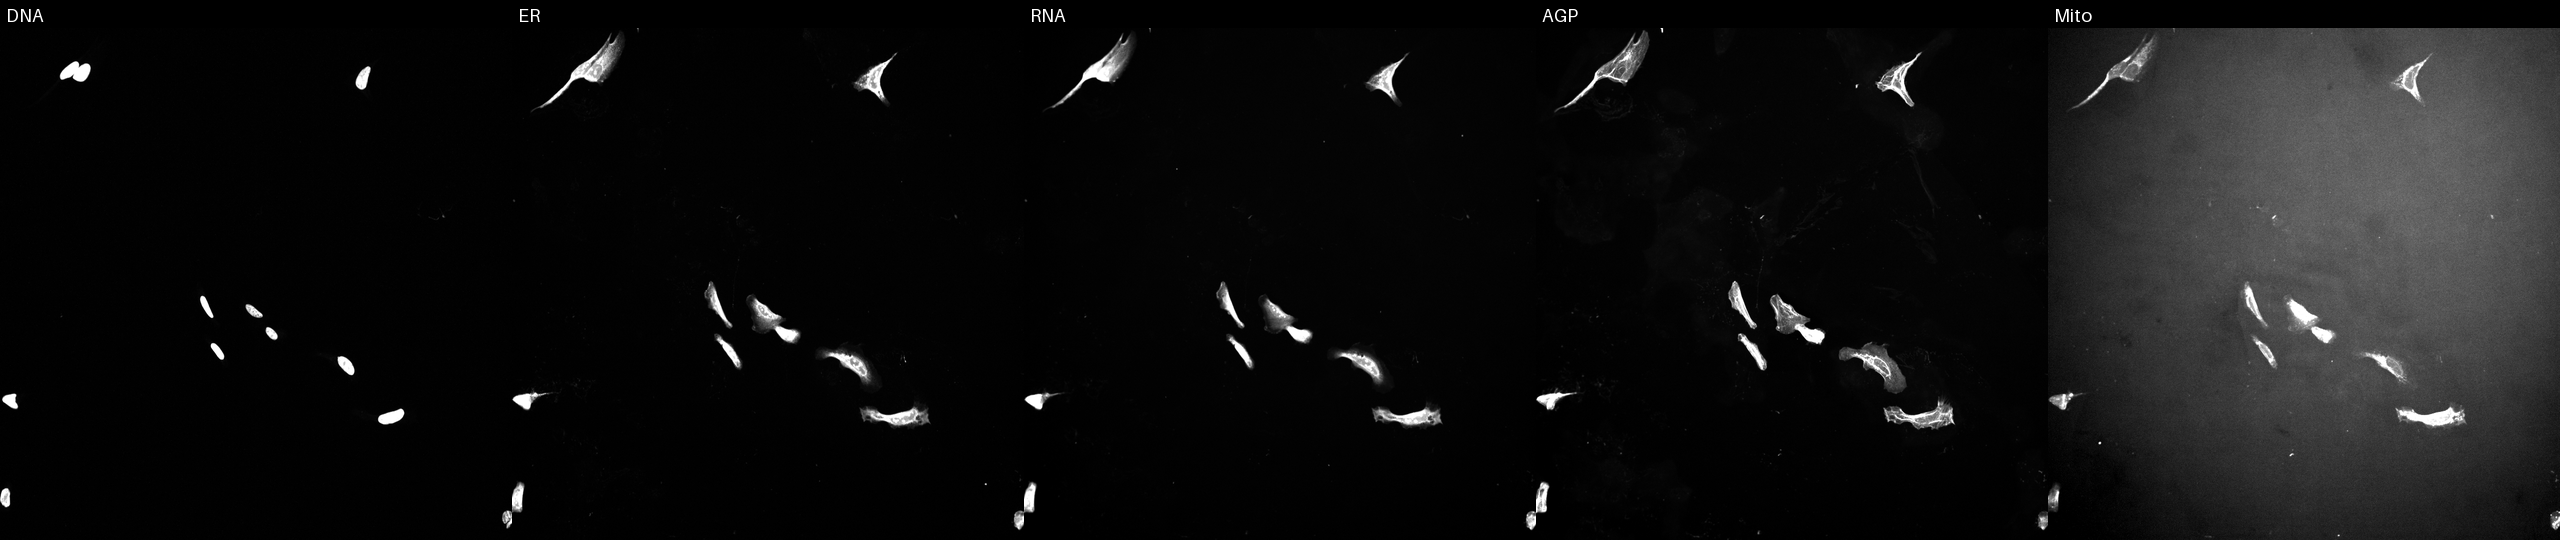
This image strip shows the five Cell Painting channels for a single field of U2OS cells treated with DMSO vehicle only (negative control). Channels (left→right): Hoechst 33342, concanavalin A, SYTO 14, phalloidin and WGA, MitoTracker.